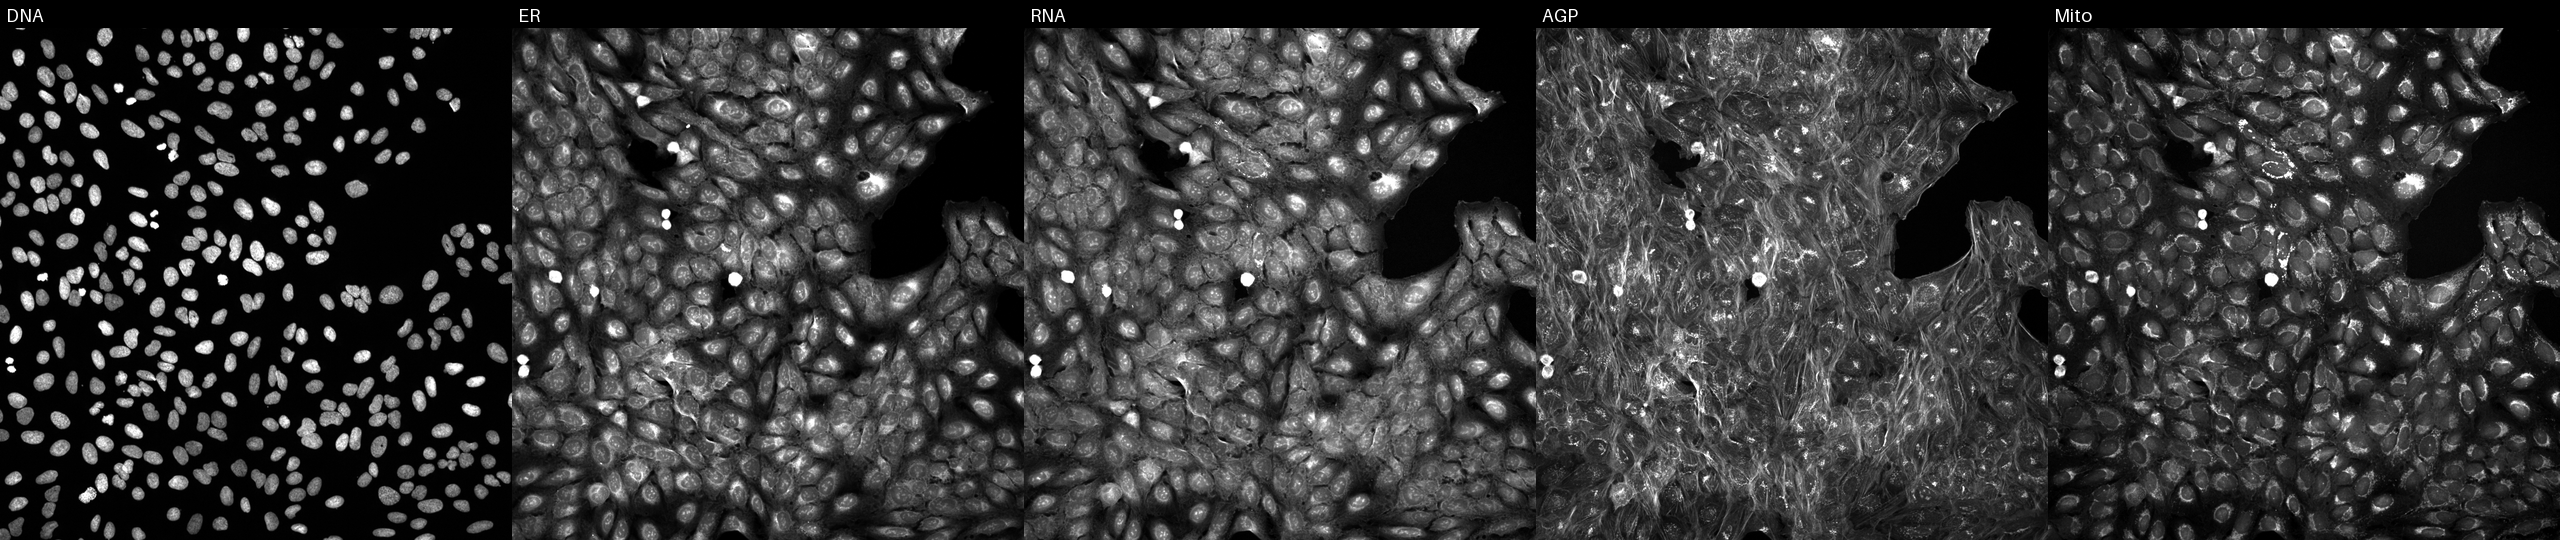
U2OS cells, Cell Painting assay, perturbed with a small-molecule compound (InChIKey DUKQPWDVIZDABV-UHFFFAOYSA-N). The five panels, left to right, show Hoechst 33342, concanavalin A, SYTO 14, phalloidin and WGA, MitoTracker. Each panel is percentile-stretched 16-bit fluorescence. Source 5, plate ACPJUM012, well D08.